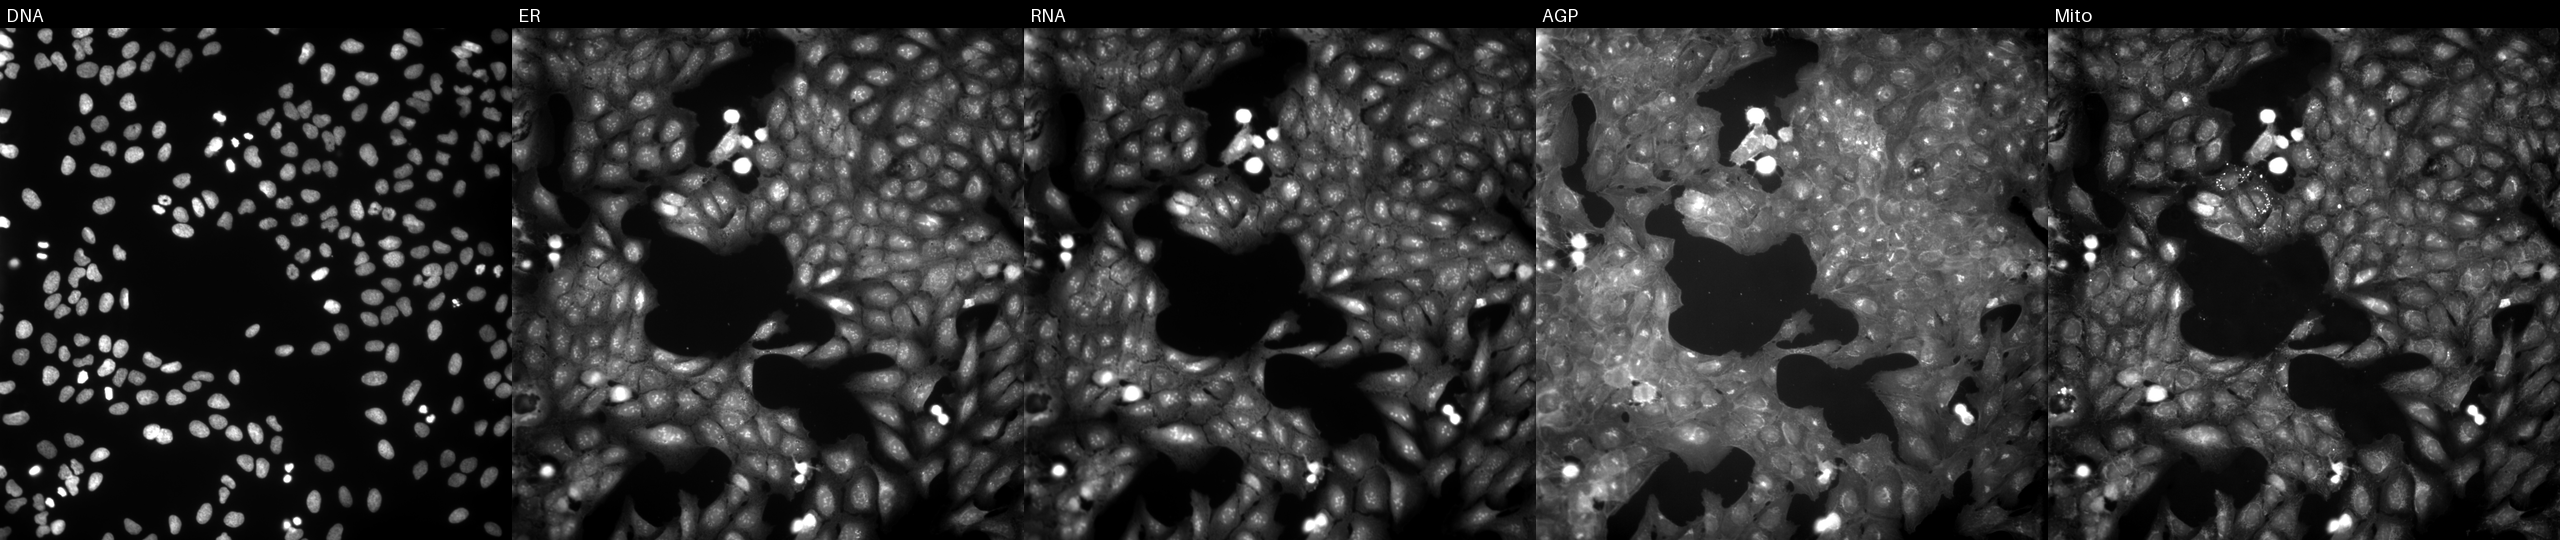
JUMP Cell Painting — COMPOUND plate. U2OS cells perturbed with a small-molecule compound (InChIKey LOCHJSCJKJGDFV-UHFFFAOYSA-N). The five panels, left to right, show Hoechst 33342, concanavalin A, SYTO 14, phalloidin and WGA, MitoTracker. Source 9, plate GR00003382, well P18.